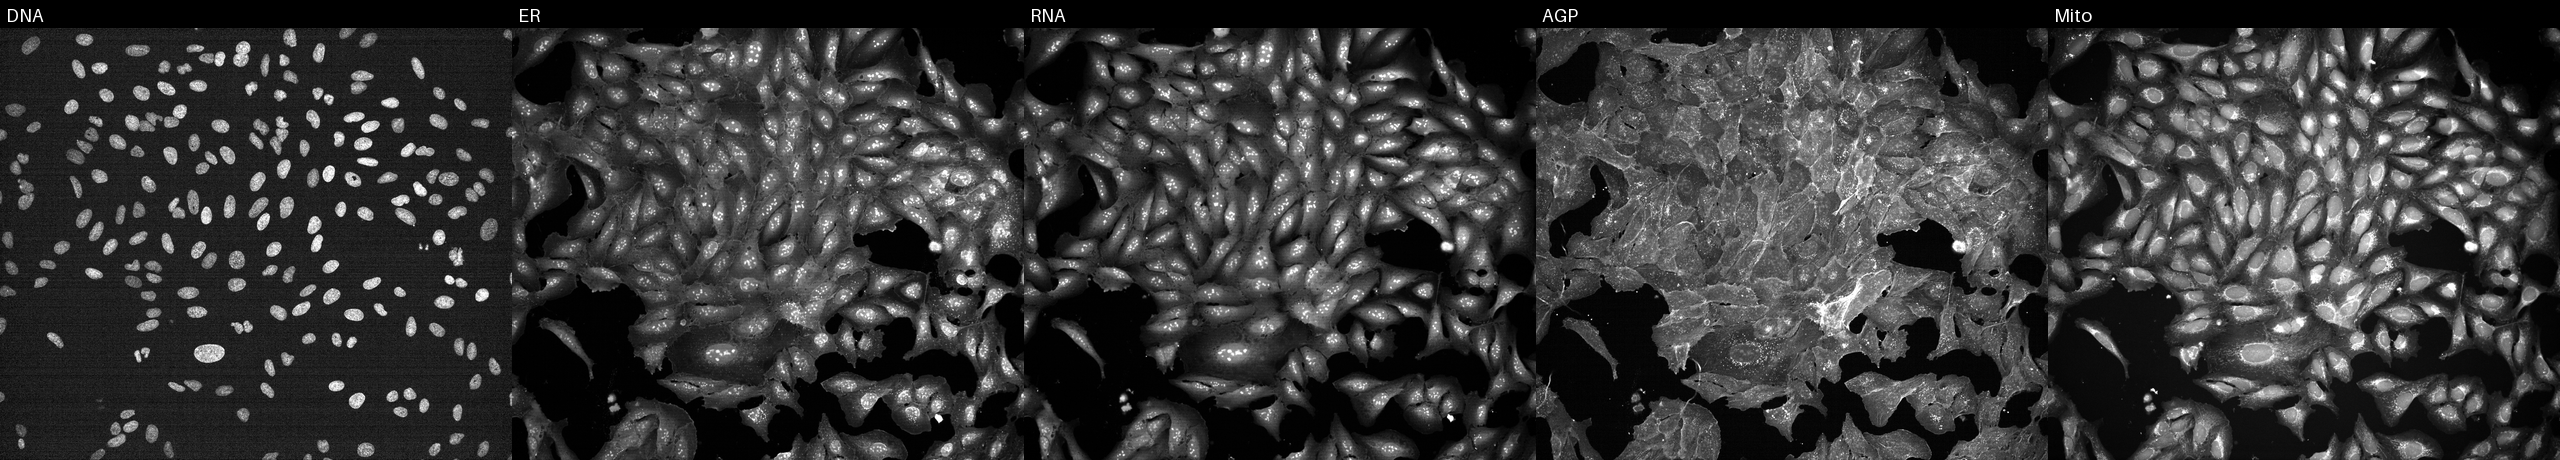
High-content fluorescence microscopy (Cell Painting). Cell line: U2OS. Perturbation: treated with a small-molecule compound (InChIKey IPSSXIMJJXSJQB-UHFFFAOYSA-N) (JUMP id JCP2022_036614). Channels (left→right): DNA (nuclei); ER (endoplasmic reticulum); RNA (nucleoli and cytoplasmic RNA); AGP (actin cytoskeleton, Golgi, and plasma membrane); Mito (mitochondria).